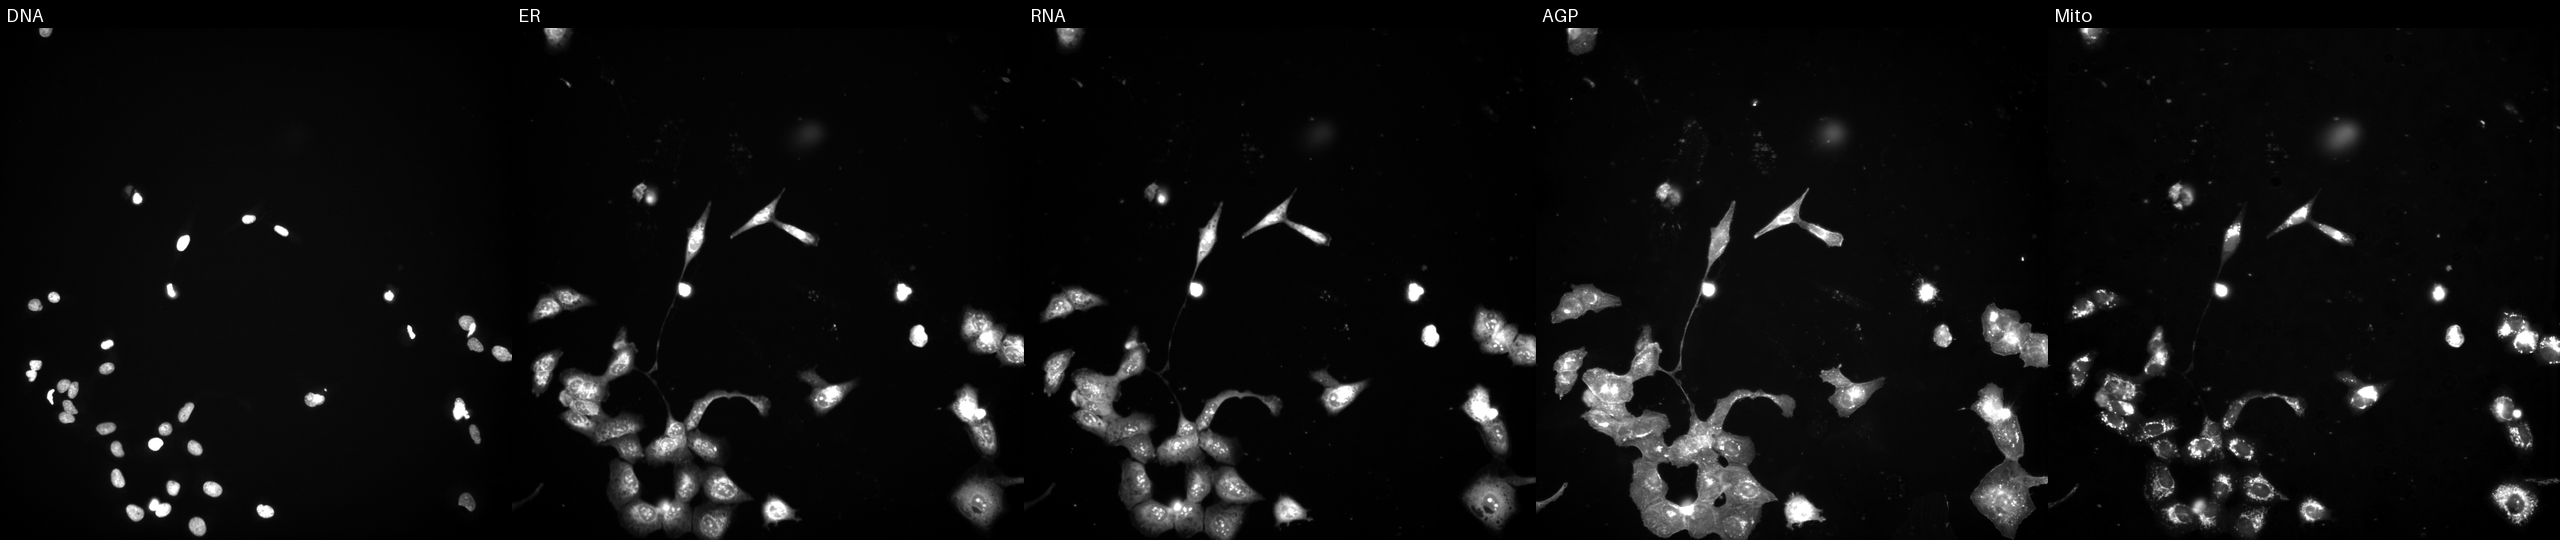
High-content fluorescence microscopy (Cell Painting). Cell line: U2OS. Perturbation: exposed to a small-molecule compound (InChIKey NYHXJNMZUIOFFH-UHFFFAOYSA-N) (JUMP id JCP2022_062149). Channels (left→right): DNA (nuclei); ER (endoplasmic reticulum); RNA (nucleoli and cytoplasmic RNA); AGP (actin cytoskeleton, Golgi, and plasma membrane); Mito (mitochondria).